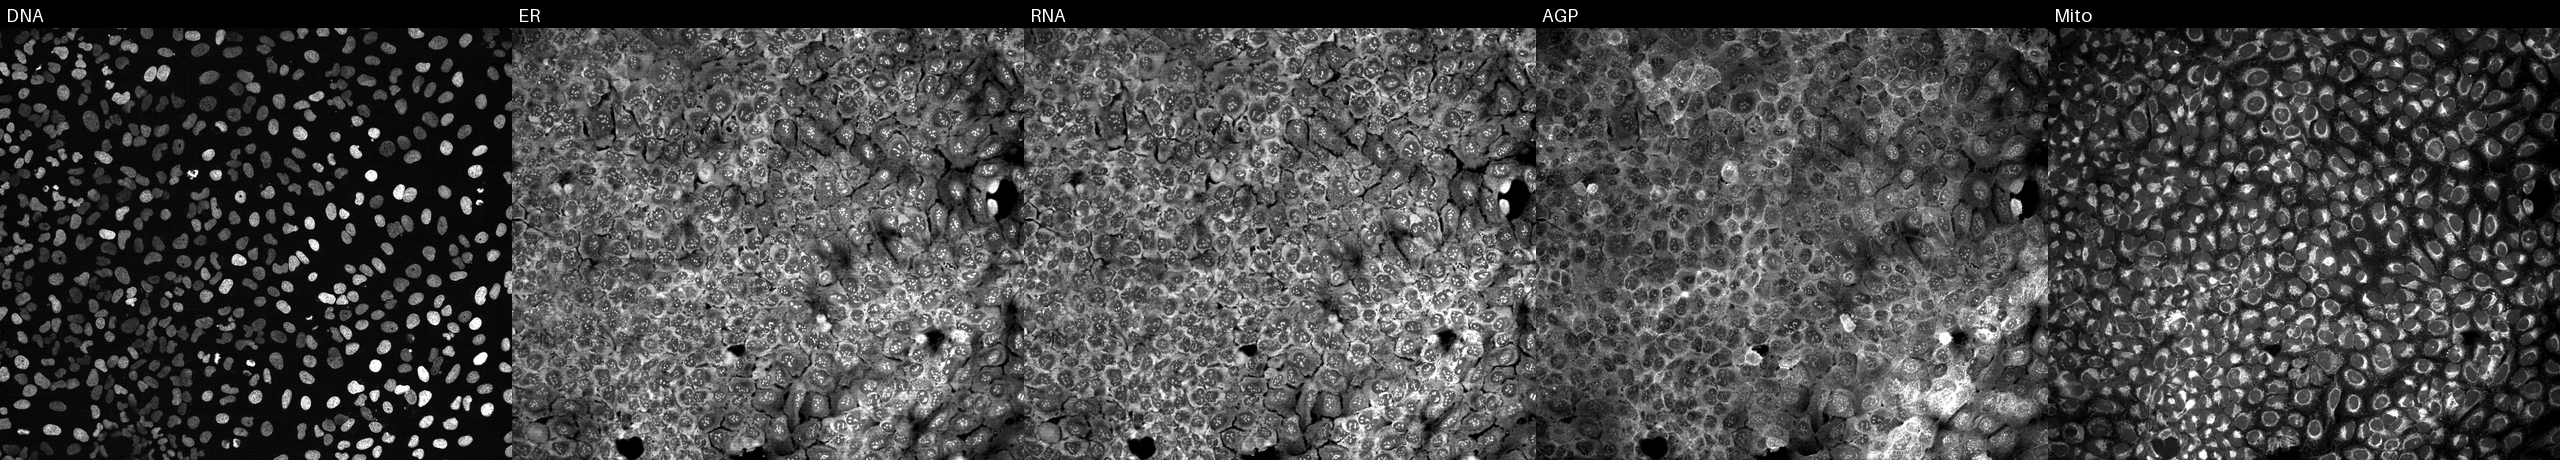
High-content fluorescence microscopy (Cell Painting). Cell line: U2OS. Perturbation: following CRISPR knockout of FCGR2A. Panels show, left to right, DNA (nuclei); ER (endoplasmic reticulum); RNA (nucleoli and cytoplasmic RNA); AGP (actin cytoskeleton, Golgi, and plasma membrane); Mito (mitochondria). Source 13, plate CP-CC9-R4-03, well E12.